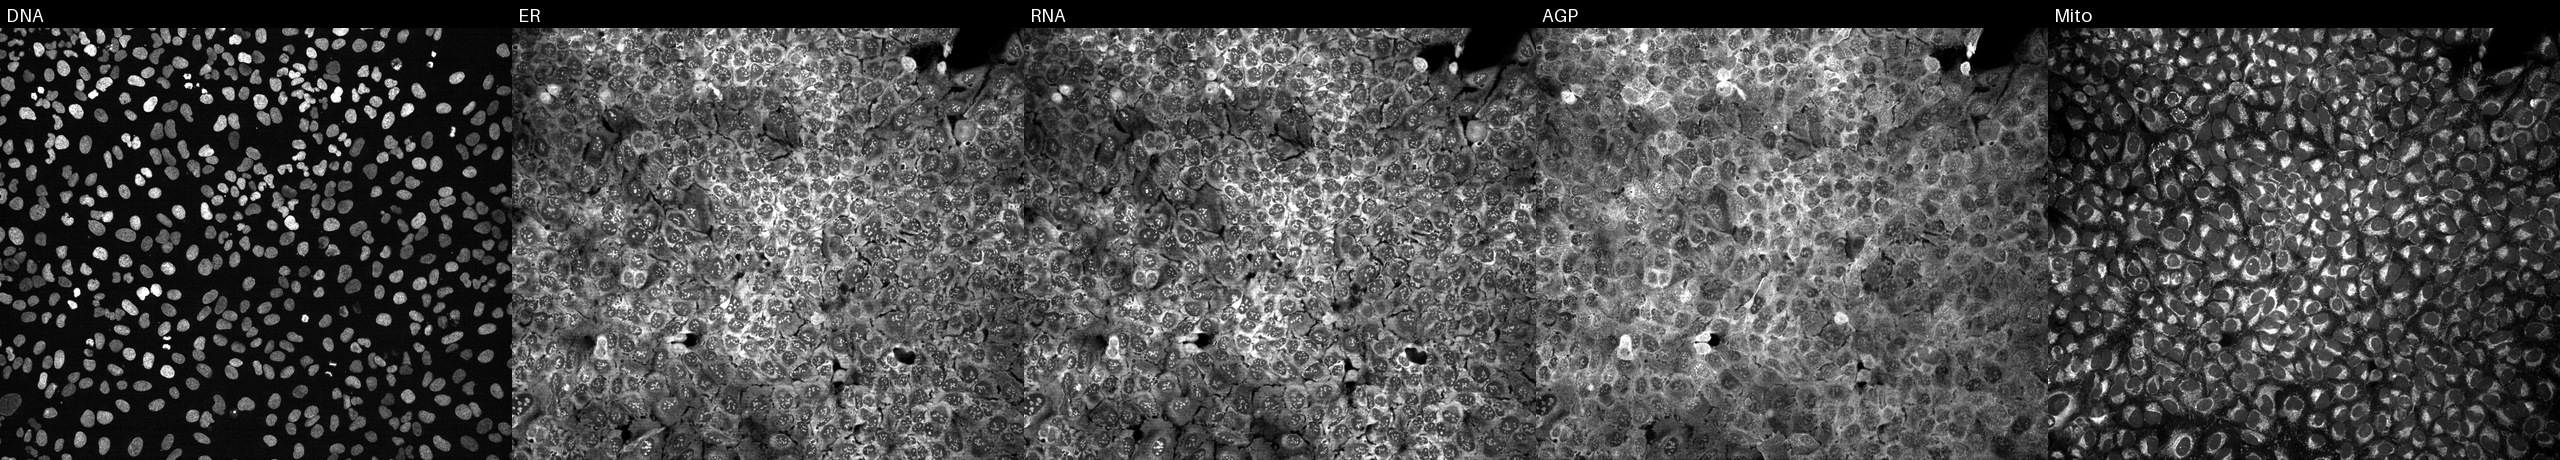
JUMP Cell Painting — CRISPR plate. U2OS cells following CRISPR knockout of NGLY1 (JUMP id JCP2022_804564). Channels (left→right): Hoechst 33342, concanavalin A, SYTO 14, phalloidin and WGA, MitoTracker.